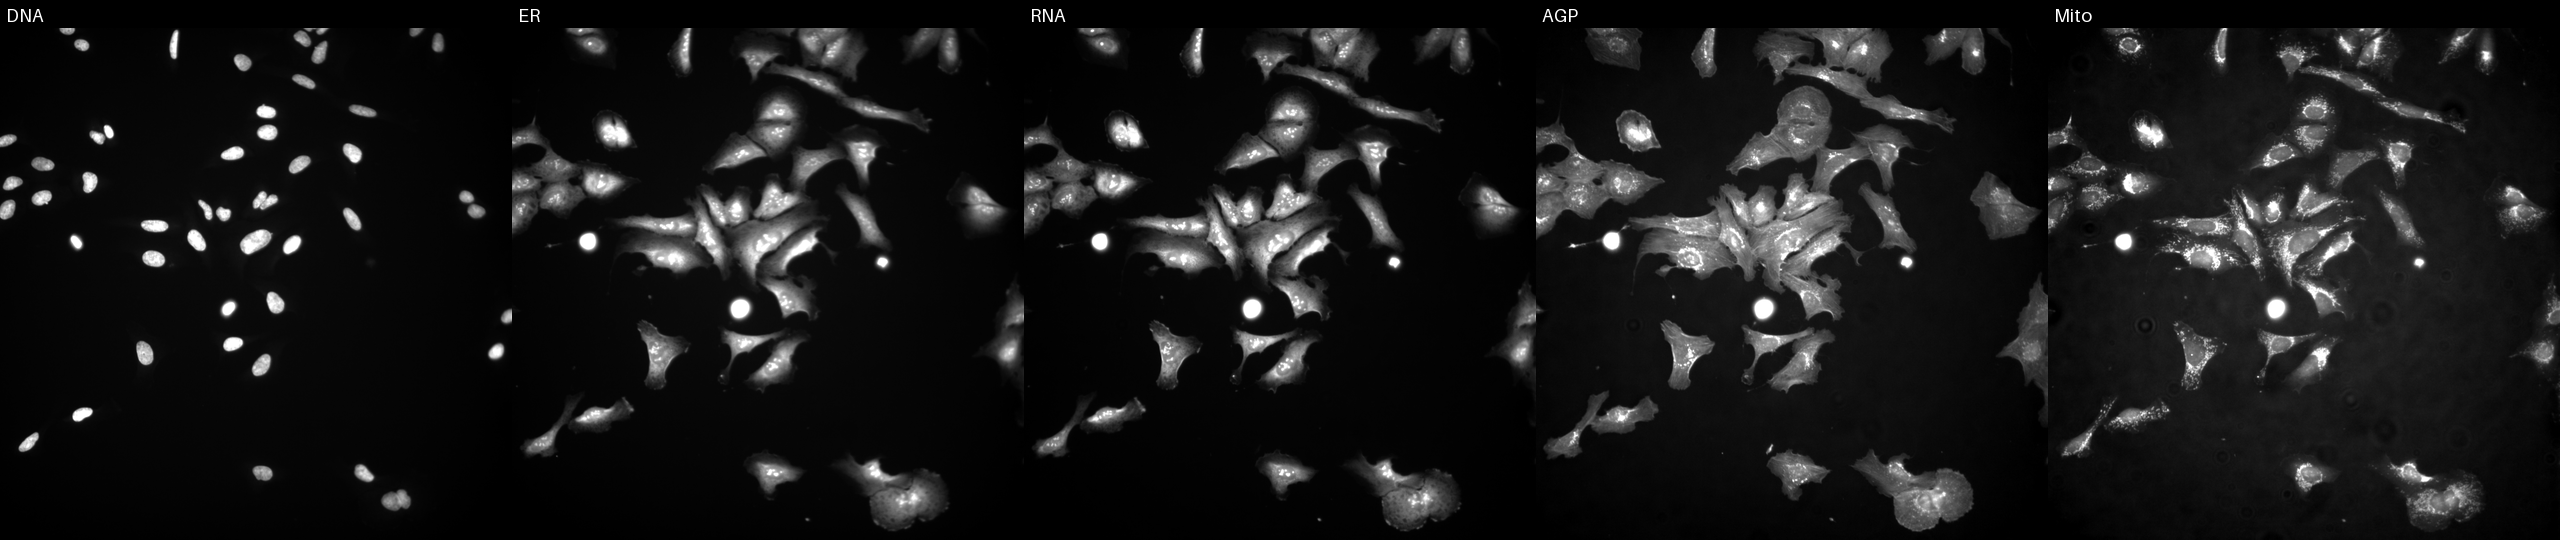
High-content fluorescence microscopy (Cell Painting). Cell line: U2OS. Perturbation: overexpressing ZBTB6 via ORF transduction (JUMP id JCP2022_902364). From left to right: DNA (nuclei); ER (endoplasmic reticulum); RNA (nucleoli and cytoplasmic RNA); AGP (actin cytoskeleton, Golgi, and plasma membrane); Mito (mitochondria).